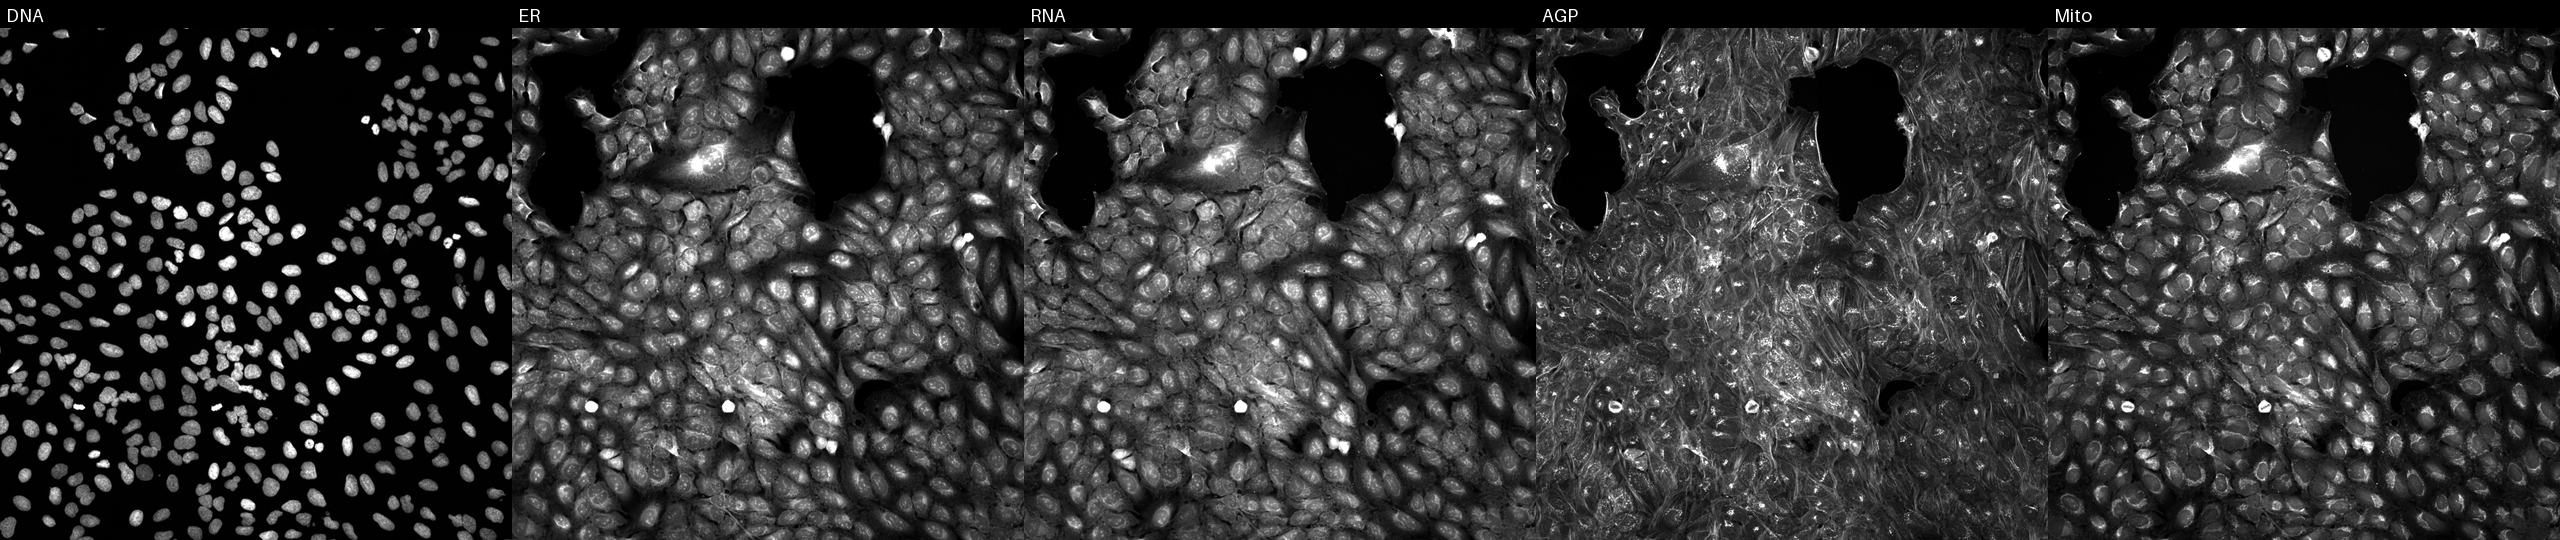
Five-channel Cell Painting image of U2OS cells treated with a small-molecule compound (InChIKey JPWWWXCQXKFKRT-UHFFFAOYSA-N). The five panels, left to right, show Hoechst 33342, concanavalin A, SYTO 14, phalloidin and WGA, MitoTracker. Source 5, plate APTJUM106, well H15.